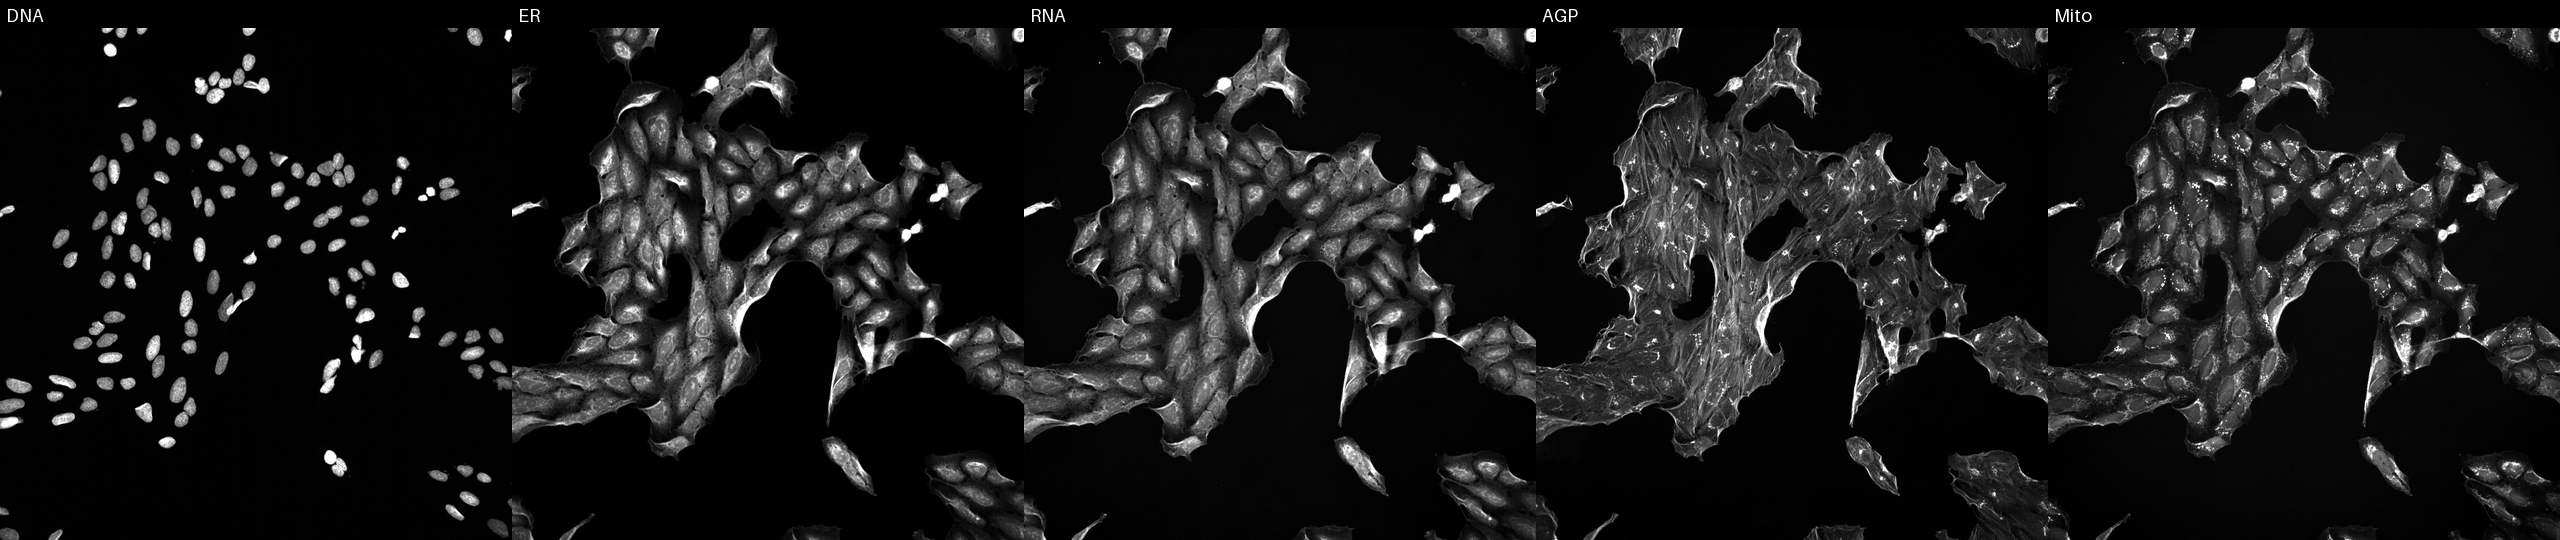
High-content fluorescence microscopy (Cell Painting). Cell line: U2OS. Perturbation: treated with a small-molecule compound [SMILES: C=C(NC(=O)C(=C)NC(=O)c1csc(C2=NC3c4csc(n4)C4NC(=O)c5csc(n5)C(C(C)(O)C(C)O)NC(=O)C5CSC(=N5)C(=CC)NC(=O)C(C(C)O)NC(=O)c5csc(n5)C3(CC2)NC(=O)C(C)NC(=O)C(=C)NC(=O)C(C)NC(=O)C(C(C)CC)Nc2ccc3c(c2O)NC(=CC3C(C)O)C(=O)OC4C)n1)C(N)=O]. Panels show, left to right, DNA, ER, RNA, AGP, and Mito.